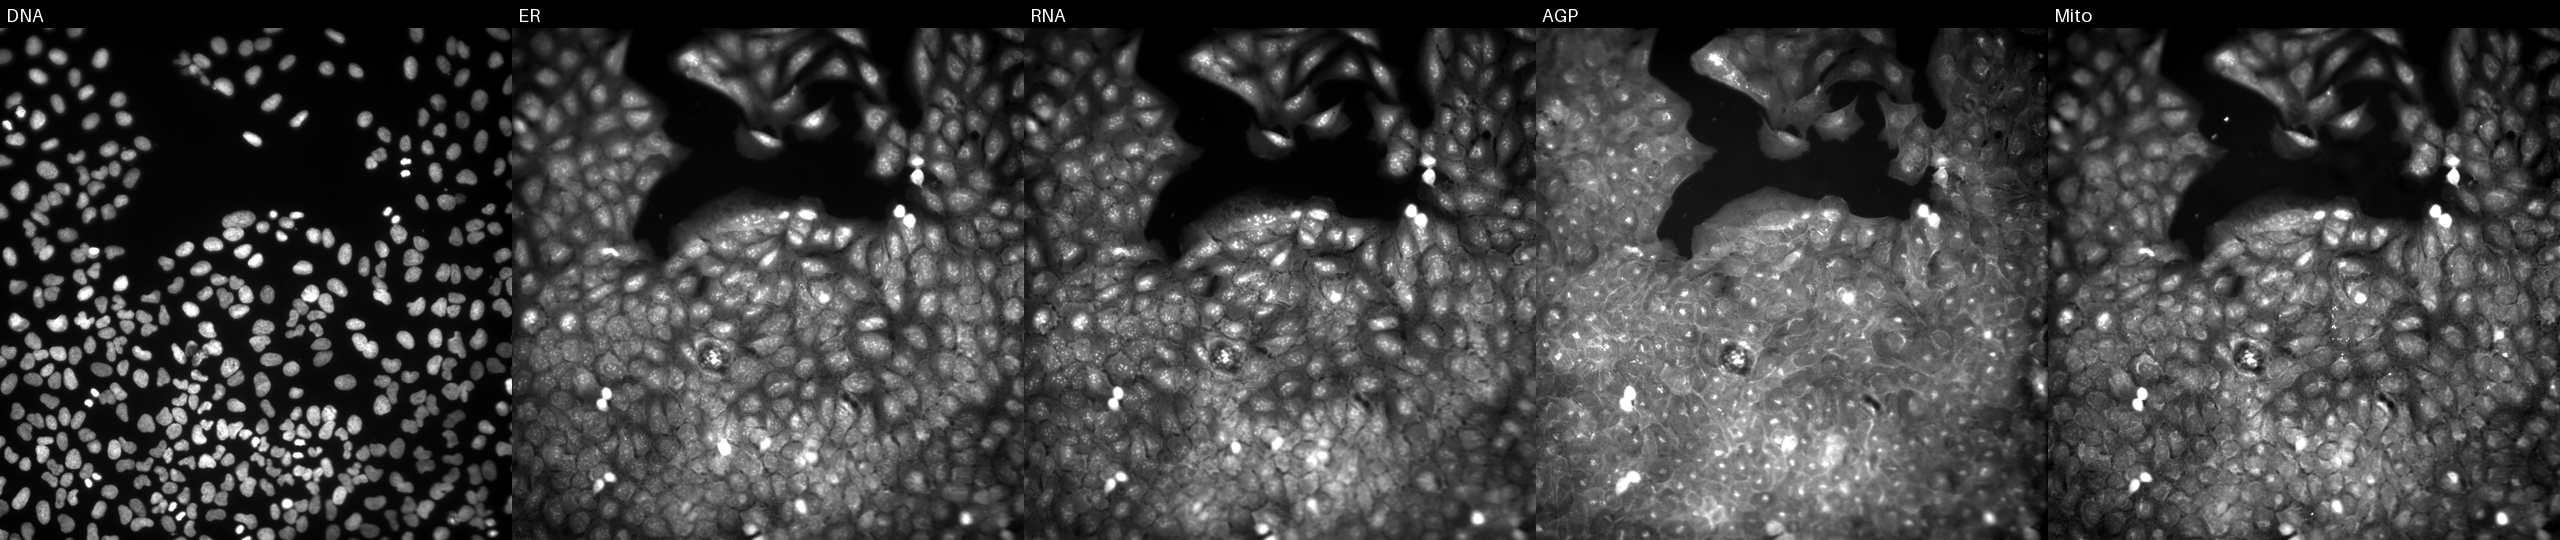
Five-channel Cell Painting image of U2OS cells perturbed with a small-molecule compound (JUMP id JCP2022_083580). Channels (left→right): DNA (nuclei); ER (endoplasmic reticulum); RNA (nucleoli and cytoplasmic RNA); AGP (actin cytoskeleton, Golgi, and plasma membrane); Mito (mitochondria). Source 9, plate GR00003382, well AD33.